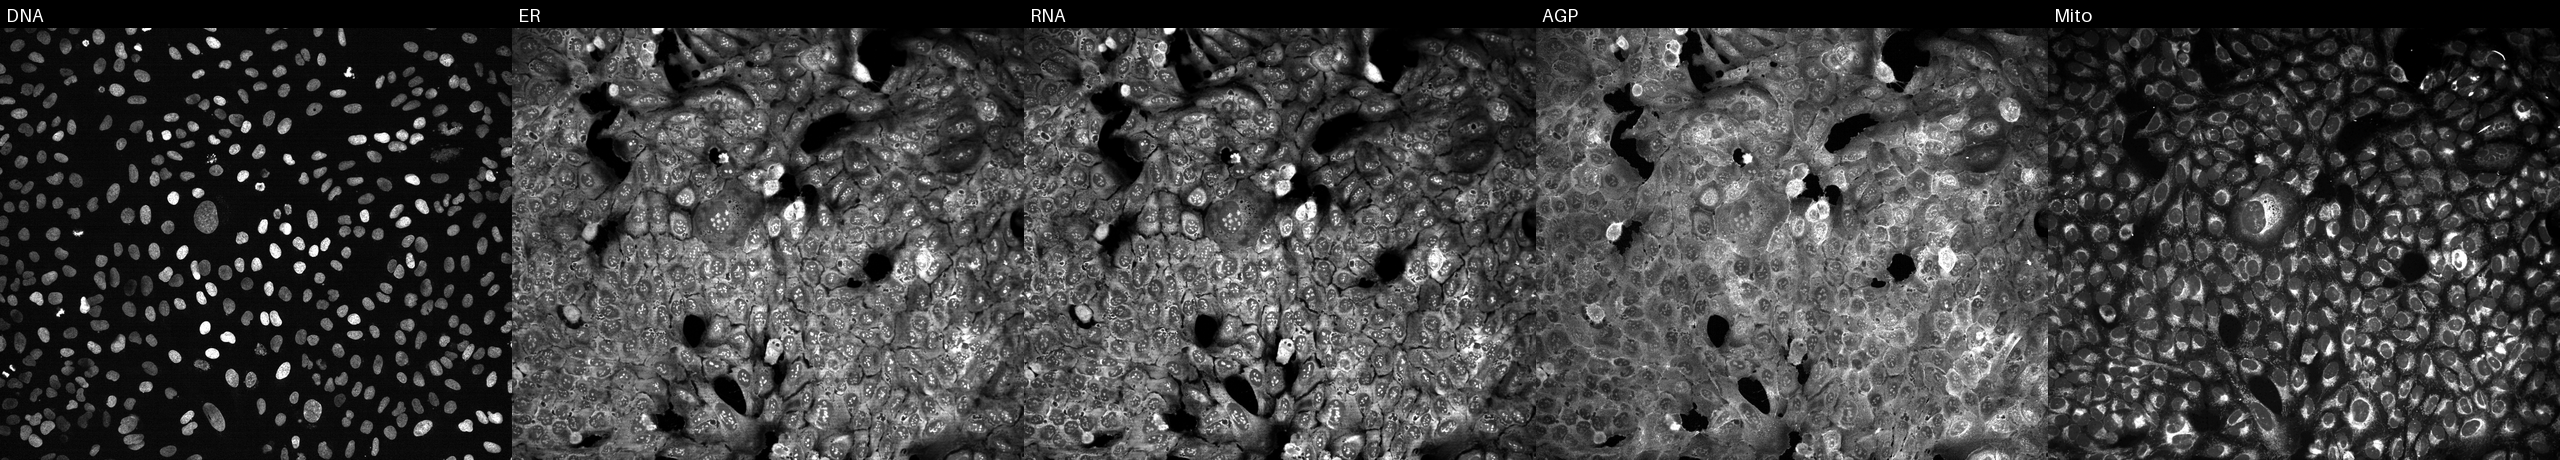
This image strip shows the five Cell Painting channels for a single field of U2OS cells following CRISPR knockout of SLC24A2. Channels (left→right): DNA, ER, RNA, AGP, and Mito.